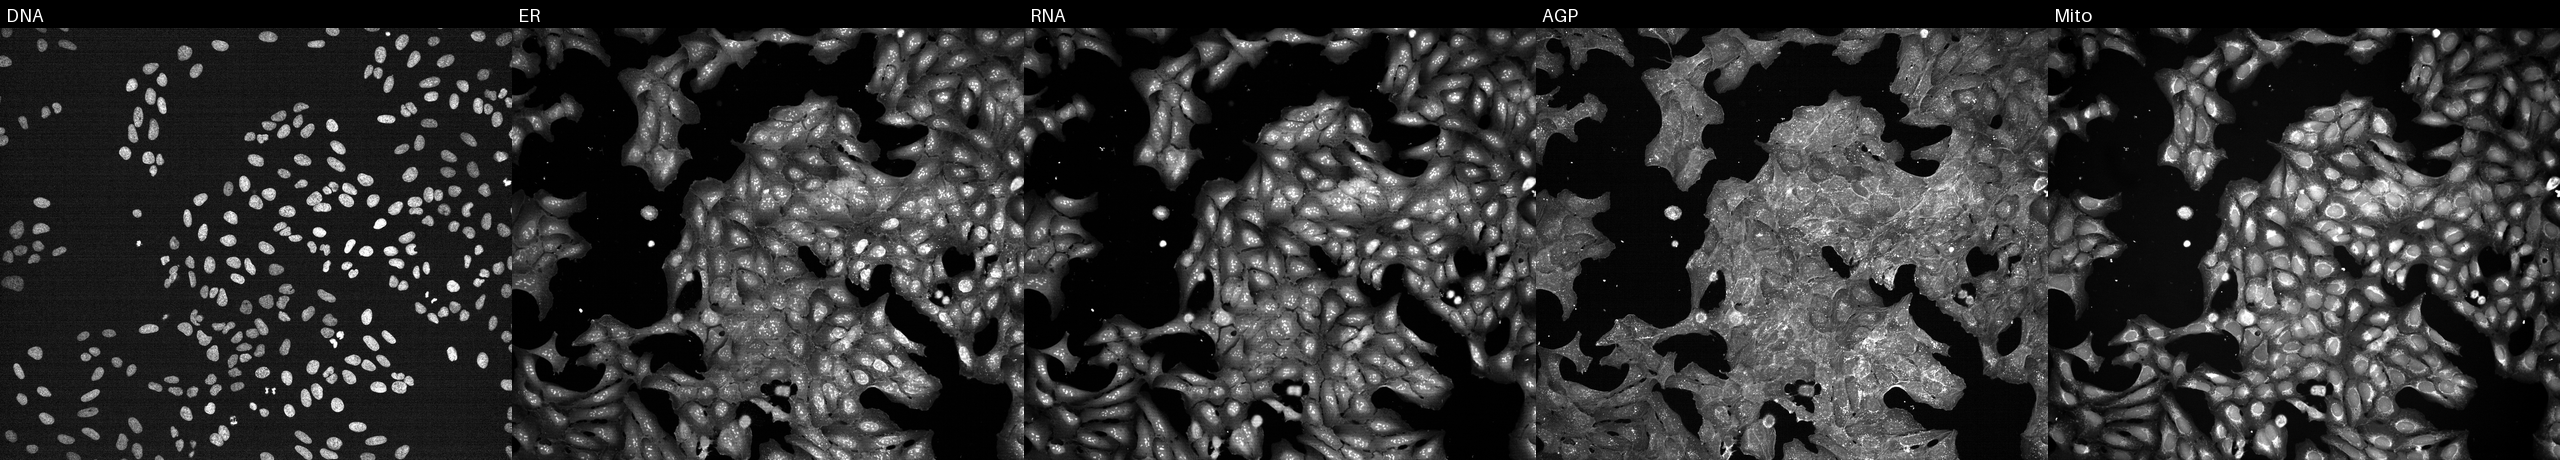
Five-channel Cell Painting image of U2OS cells exposed to DMSO alone as a negative control. Panels show, left to right, Hoechst 33342, concanavalin A, SYTO 14, phalloidin and WGA, MitoTracker. Source 7, plate CP1-SC1-25, well K06.